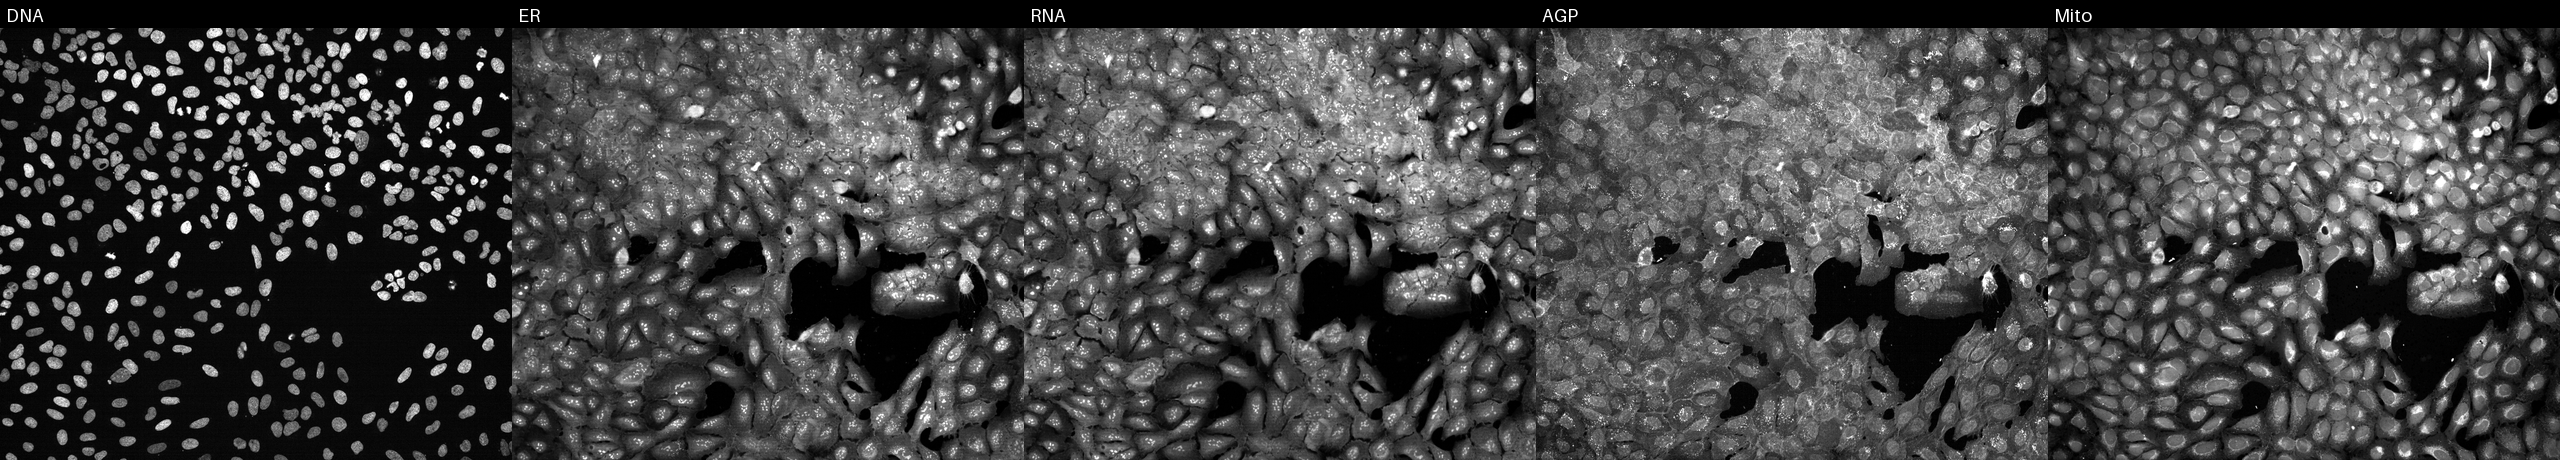
JUMP Cell Painting — CRISPR plate. U2OS cells following CRISPR knockout of CD14 (JUMP id JCP2022_801144). The five panels, left to right, show Hoechst 33342, concanavalin A, SYTO 14, phalloidin and WGA, MitoTracker.